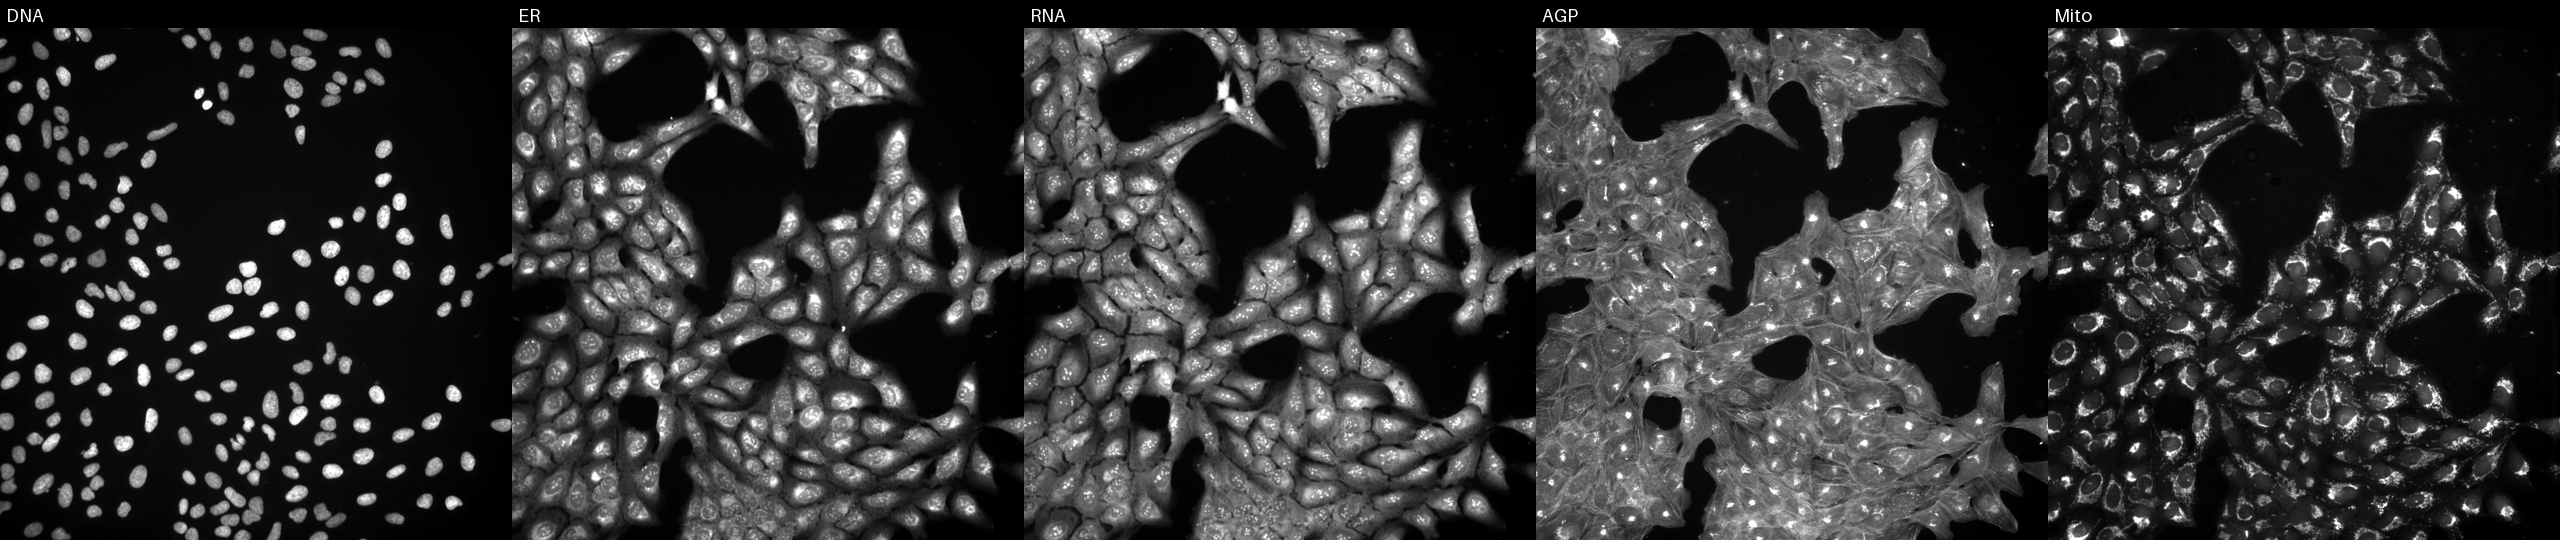
Panels show, left to right, DNA (nuclei); ER (endoplasmic reticulum); RNA (nucleoli and cytoplasmic RNA); AGP (actin cytoskeleton, Golgi, and plasma membrane); Mito (mitochondria). U2OS osteosarcoma cells exposed to a small-molecule compound (InChIKey HLITWPMVDCSQQC-UHFFFAOYSA-N) [SMILES: CCCc1cc(=O)[nH]c(SCc2cc(=O)oc3c(C)c(C)ccc23)n1]. Cell Painting assay, JUMP-CP dataset.